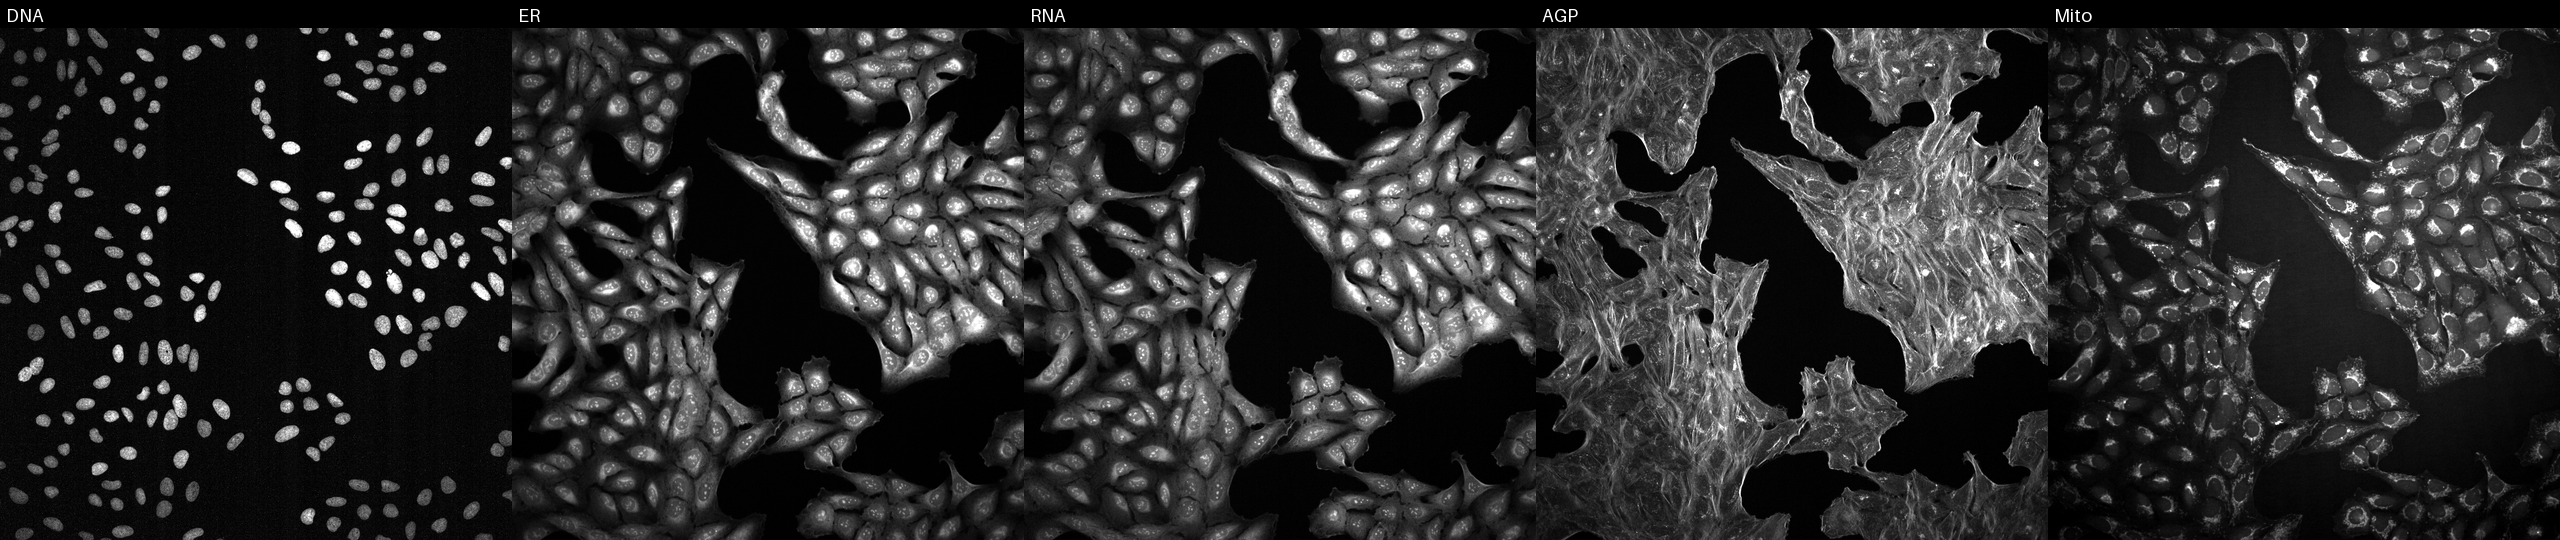
This image strip shows the five Cell Painting channels for a single field of U2OS cells treated with DMSO vehicle only (negative control) (JUMP id JCP2022_033924). Panels show, left to right, Hoechst 33342, concanavalin A, SYTO 14, phalloidin and WGA, MitoTracker. Source 2, plate 1053599503, well M10.